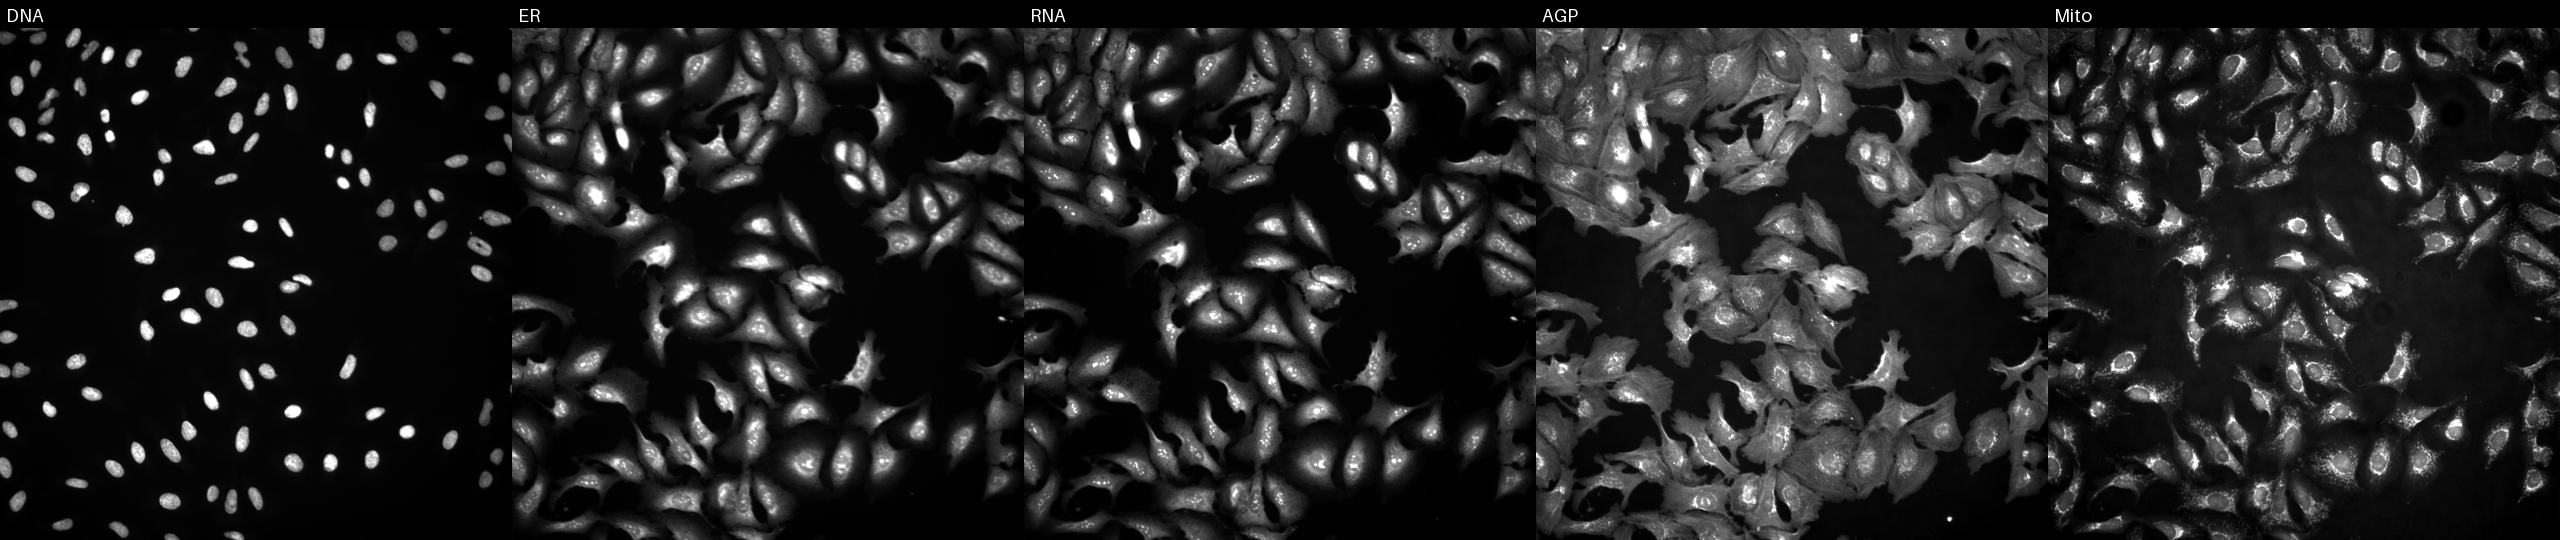
High-content fluorescence microscopy (Cell Painting). Cell line: U2OS. Perturbation: untreated (empty-well control) (JUMP id JCP2022_999999). Channels (left→right): DNA (nuclei); ER (endoplasmic reticulum); RNA (nucleoli and cytoplasmic RNA); AGP (actin cytoskeleton, Golgi, and plasma membrane); Mito (mitochondria).